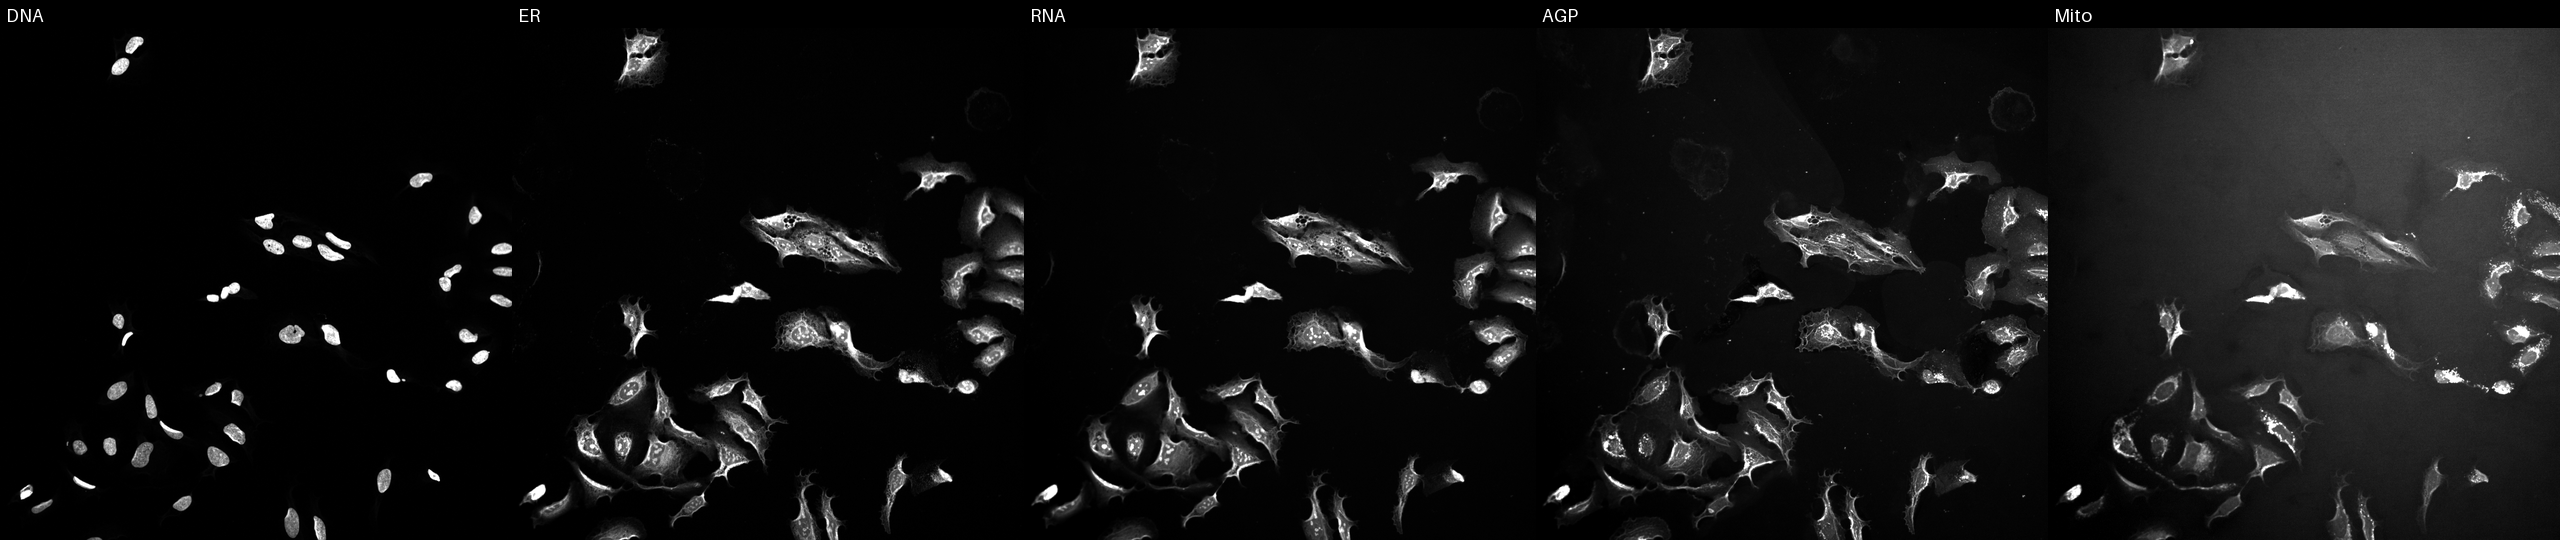
JUMP Cell Painting — TARGET2 plate. U2OS cells perturbed with a small-molecule compound (InChIKey MAASHDQFQDDECQ-UHFFFAOYSA-N) (JUMP id JCP2022_052804). From left to right: DNA (nuclei); ER (endoplasmic reticulum); RNA (nucleoli and cytoplasmic RNA); AGP (actin cytoskeleton, Golgi, and plasma membrane); Mito (mitochondria). Source 10, plate Dest210803-153958, well C19.